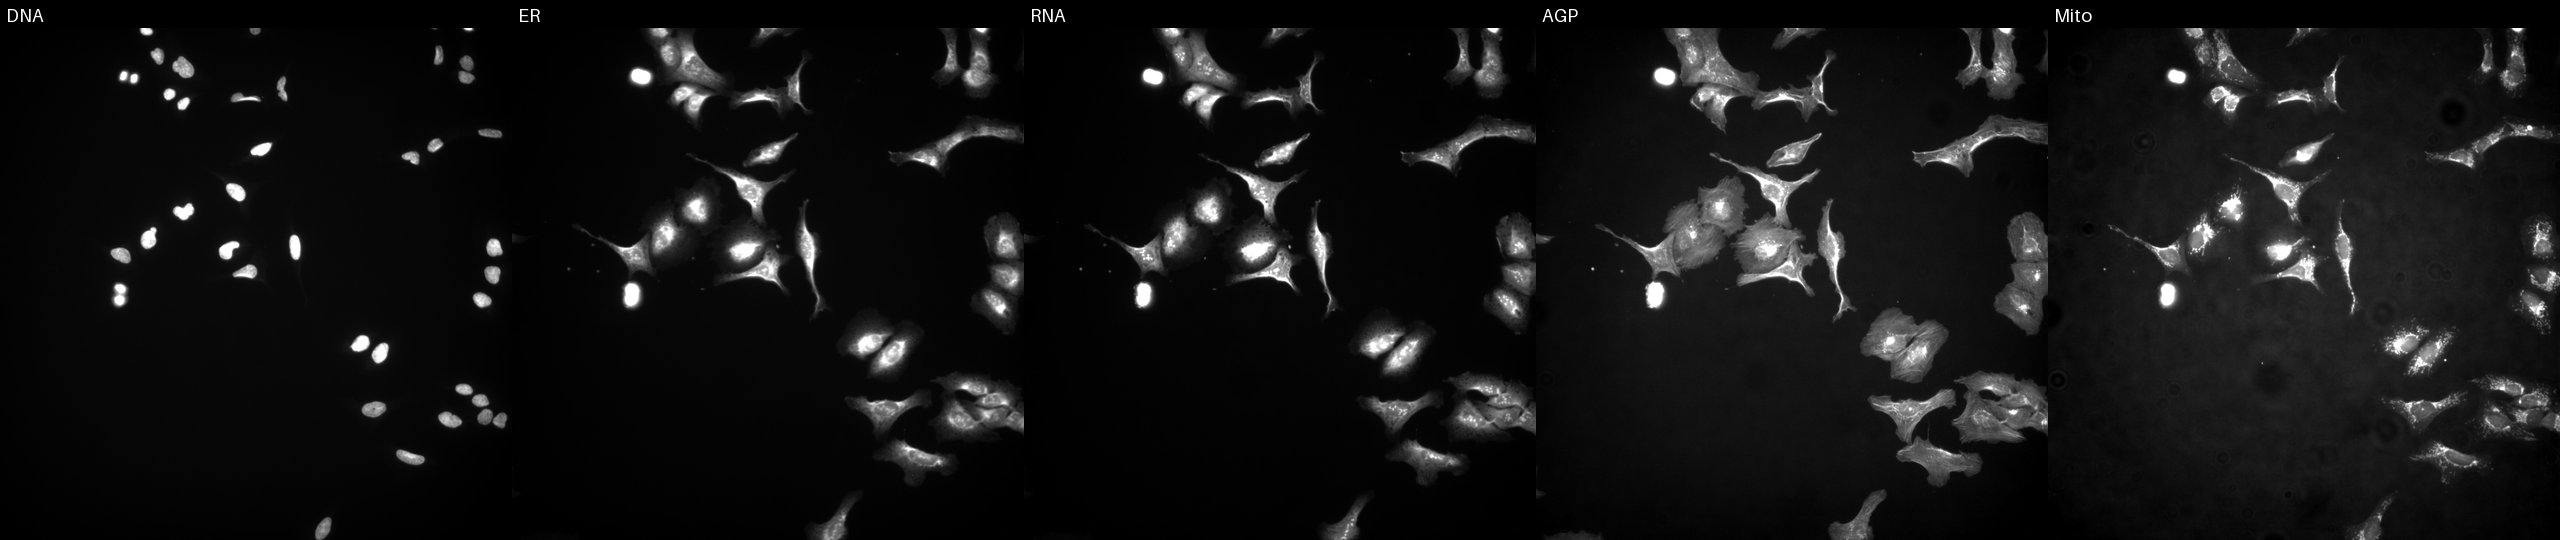
High-content fluorescence microscopy (Cell Painting). Cell line: U2OS. Perturbation: transduced with an ORF construct for SEPTIN2. From left to right: DNA, ER, RNA, AGP, and Mito. Source 4, plate BR00123509, well O09.